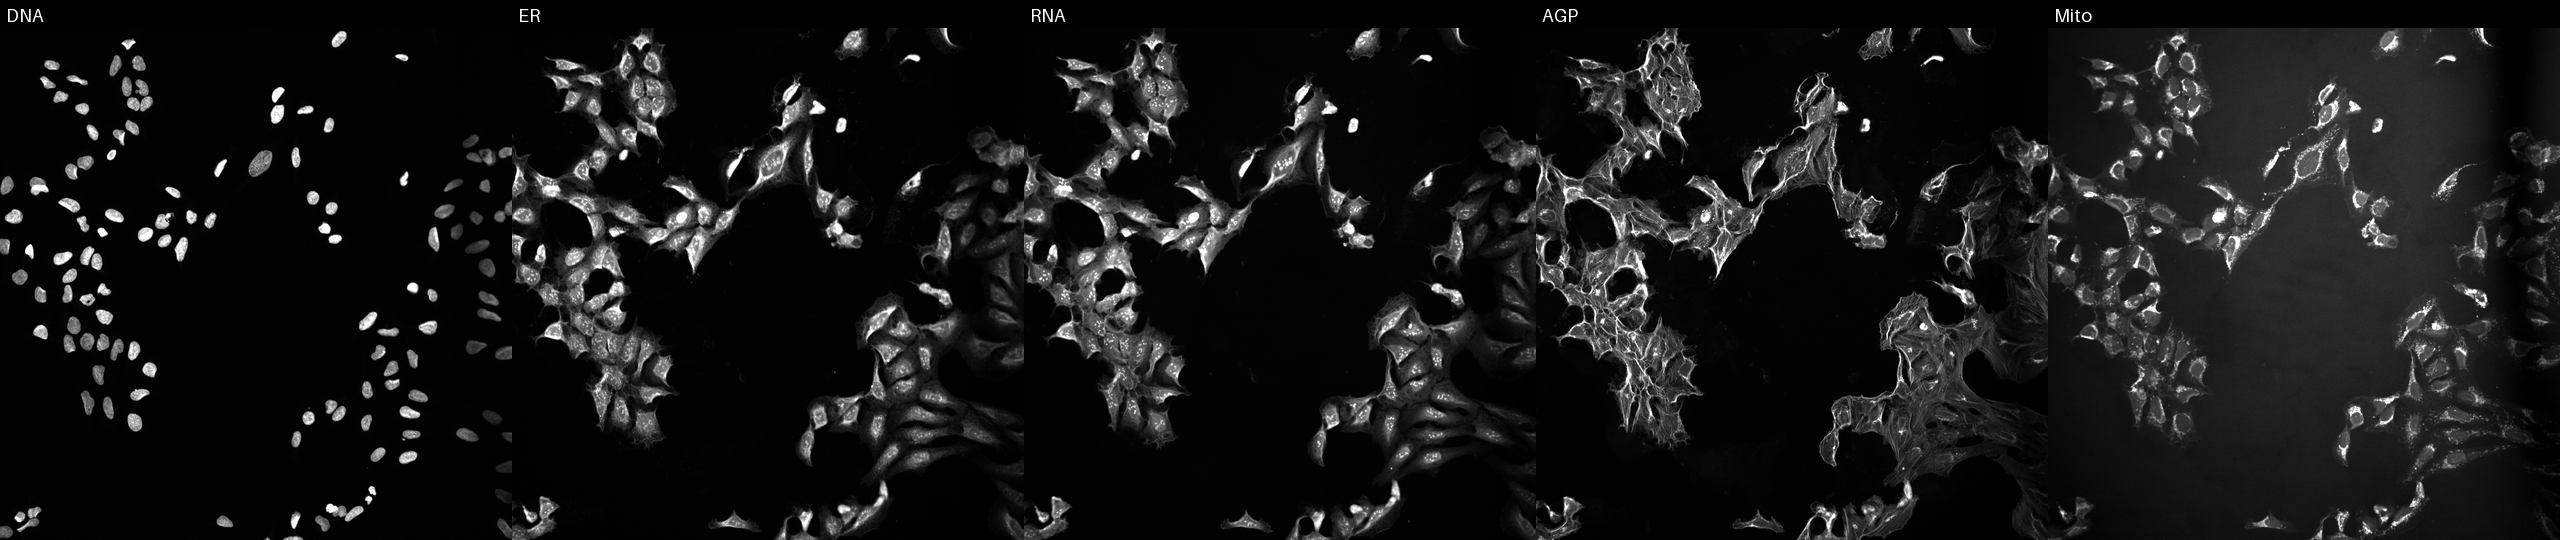
Five-channel Cell Painting image of U2OS cells exposed to the positive-control compound TC-S-7004. Panels show, left to right, DNA, ER, RNA, AGP, and Mito.